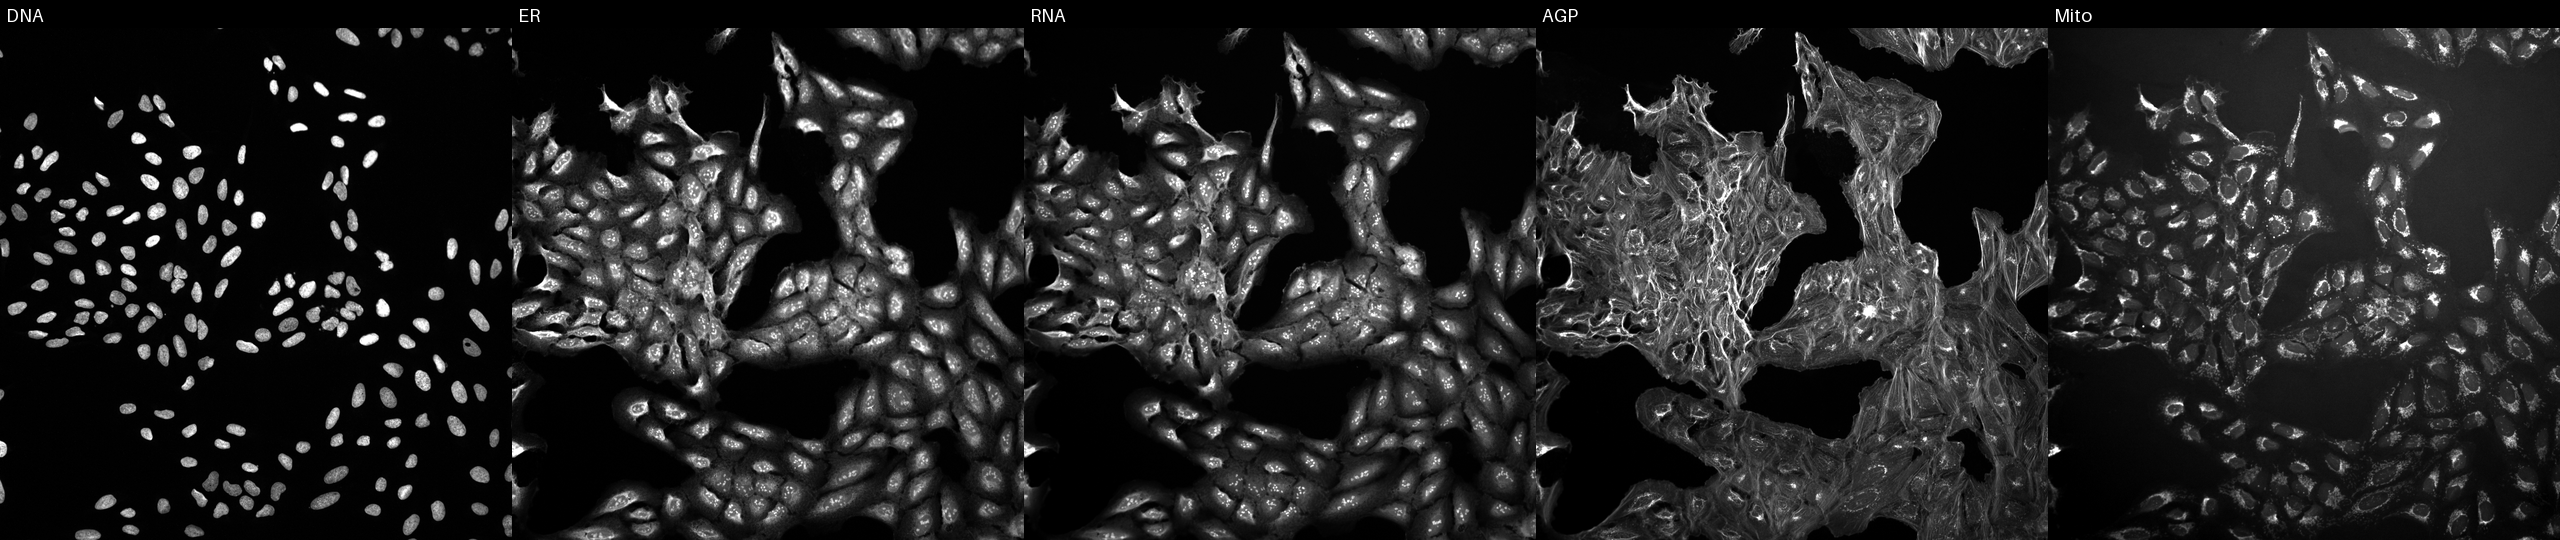
This image strip shows the five Cell Painting channels for a single field of U2OS cells treated with a small-molecule compound (InChIKey WXXSNCNJFUAIDG-UHFFFAOYSA-N) [SMILES: COC(=O)N(C)c1c(N)[nH]c(-c2nn(Cc3ccccc3F)c3ncccc23)nc1=N] (JUMP id JCP2022_101929). Panels show, left to right, DNA (nuclei); ER (endoplasmic reticulum); RNA (nucleoli and cytoplasmic RNA); AGP (actin cytoskeleton, Golgi, and plasma membrane); Mito (mitochondria).